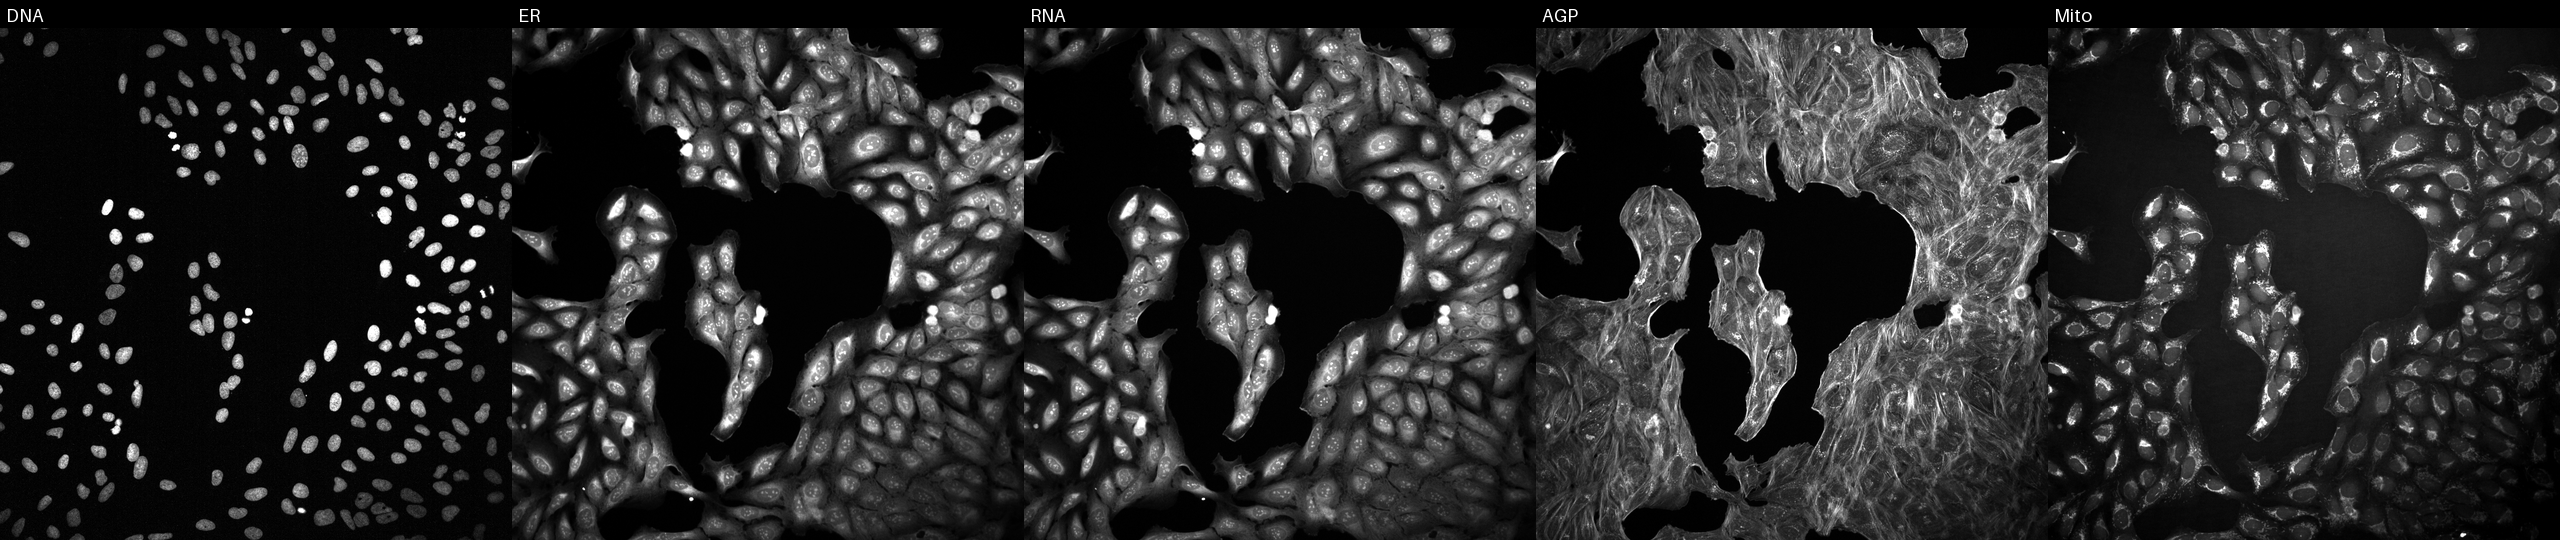
The five panels, left to right, show DNA (nuclei); ER (endoplasmic reticulum); RNA (nucleoli and cytoplasmic RNA); AGP (actin cytoskeleton, Golgi, and plasma membrane); Mito (mitochondria). U2OS osteosarcoma cells exposed to DMSO alone as a negative control (JUMP id JCP2022_033924). Cell Painting assay, JUMP-CP dataset.